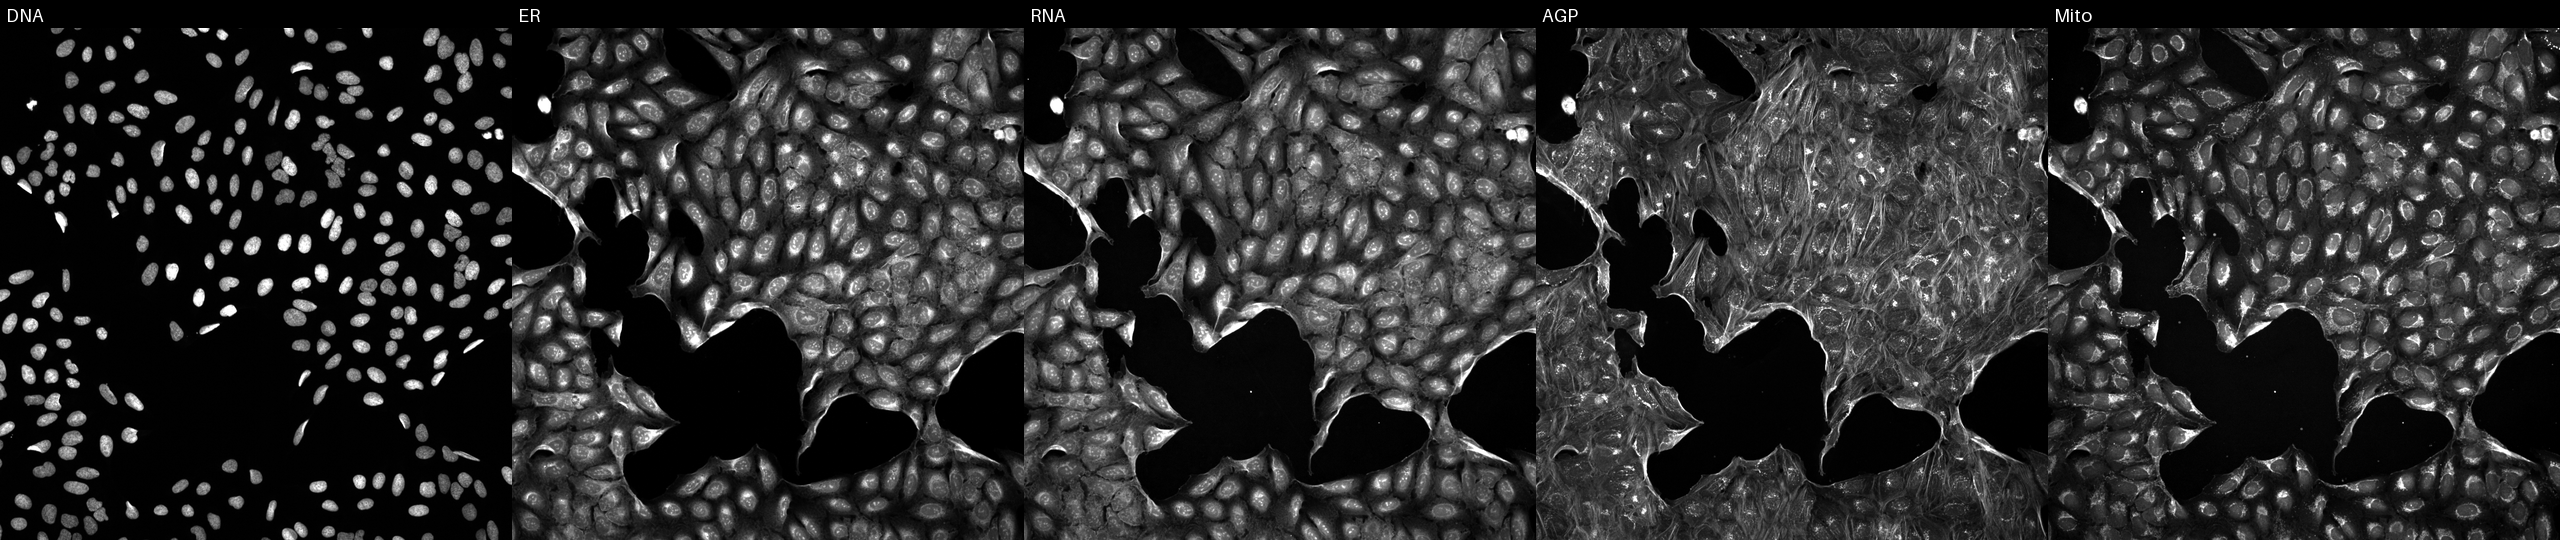
JUMP Cell Painting — TARGET2 plate. U2OS cells exposed to a small-molecule compound (InChIKey JFUIMTGOQCQTPF-UHFFFAOYSA-N) (JUMP id JCP2022_039503). The five panels, left to right, show DNA, ER, RNA, AGP, and Mito.